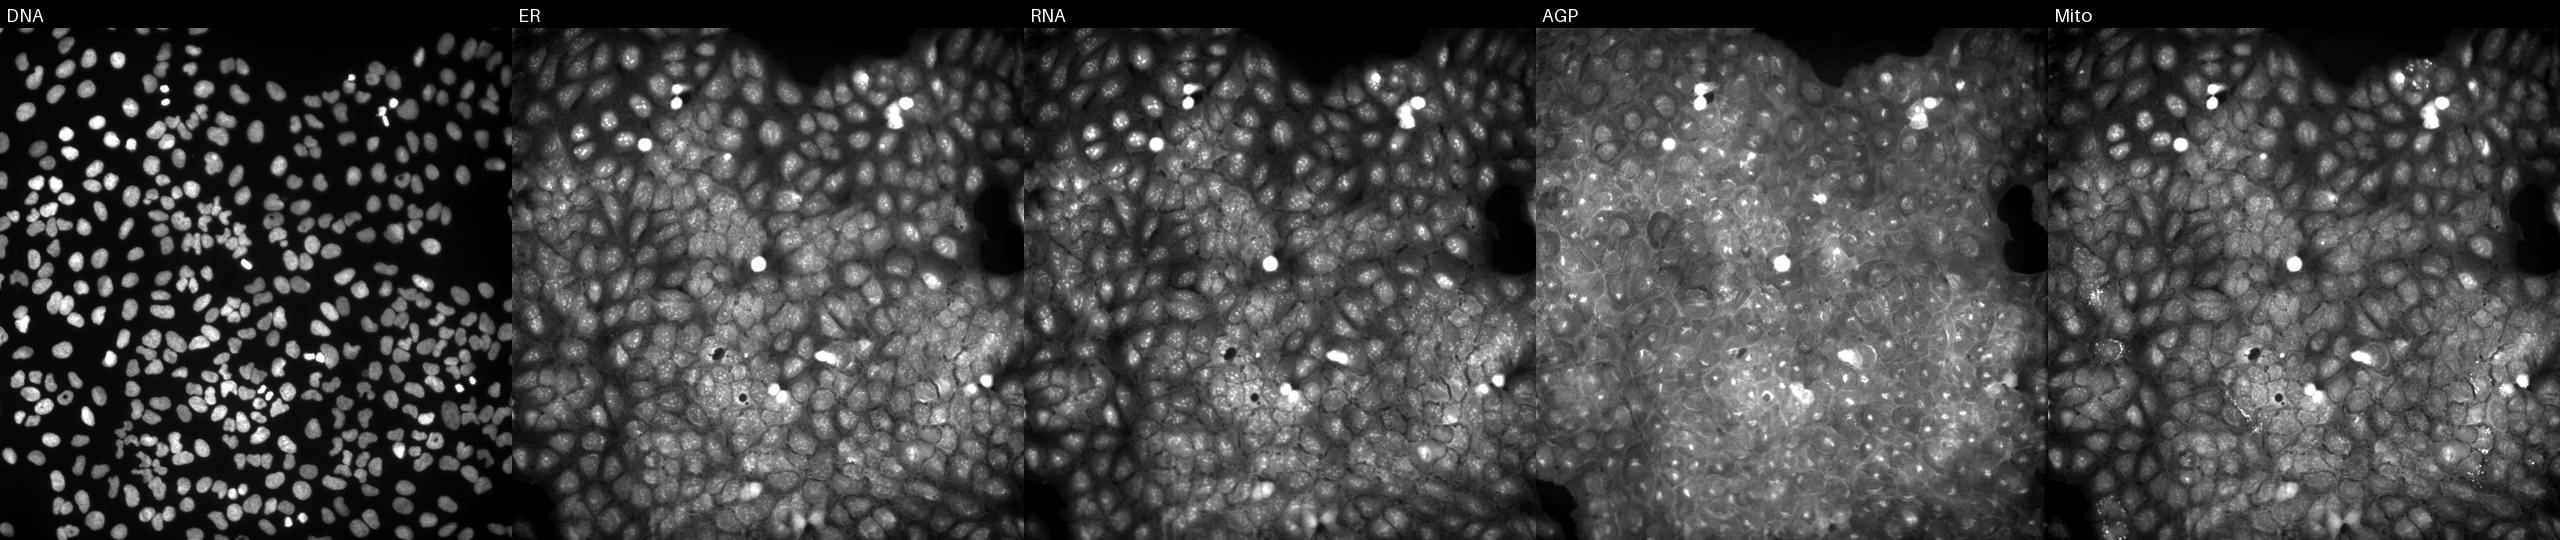
Five-channel Cell Painting image of U2OS cells exposed to a small-molecule compound (InChIKey OZLCKGAZMOYCRV-UHFFFAOYSA-N). The five panels, left to right, show Hoechst 33342, concanavalin A, SYTO 14, phalloidin and WGA, MitoTracker. Source 9, plate GR00003382, well AC16.